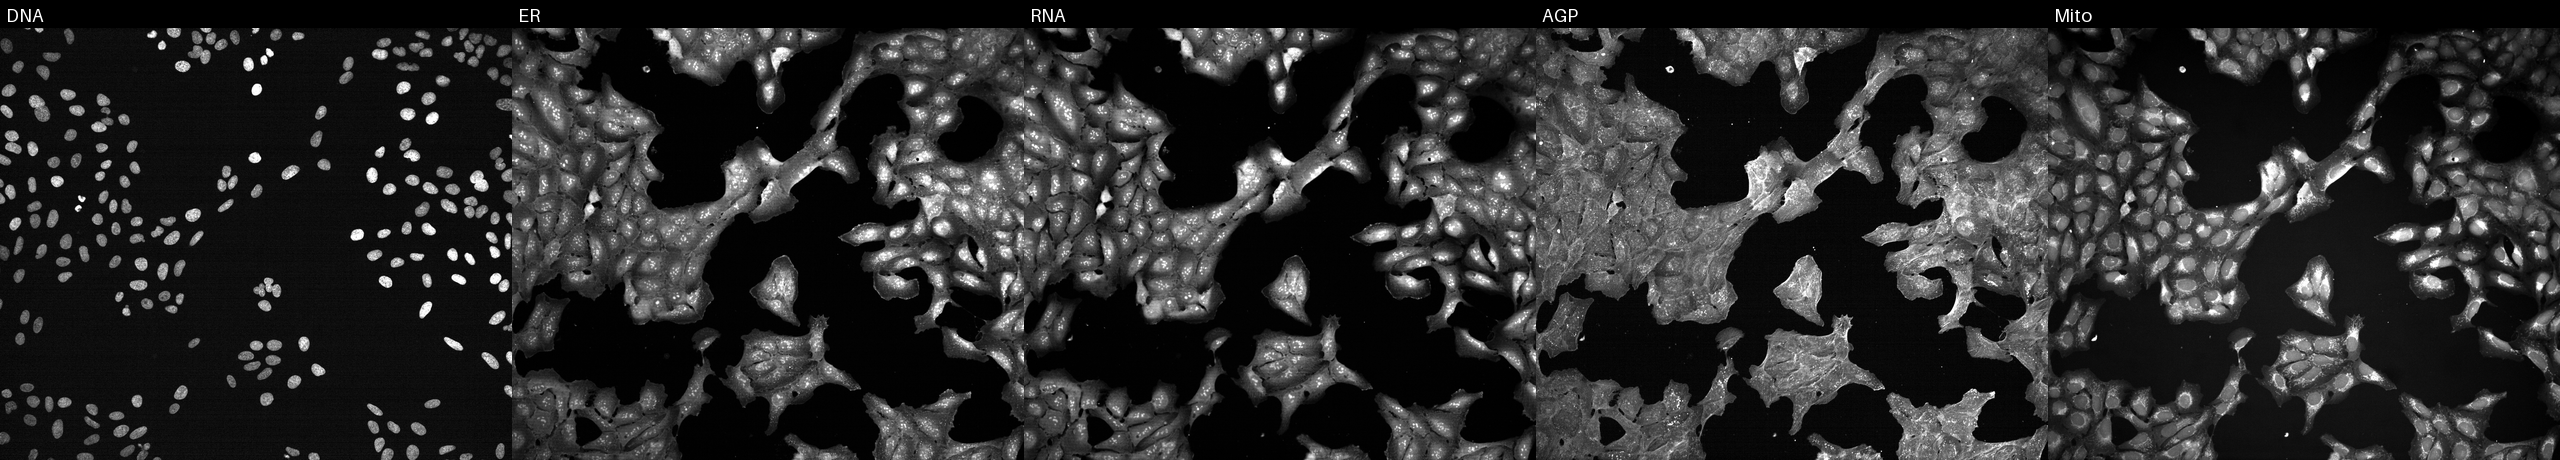
Panels show, left to right, DNA, ER, RNA, AGP, and Mito. U2OS osteosarcoma cells perturbed with a small-molecule compound (JUMP id JCP2022_009419). Cell Painting assay, JUMP-CP dataset.